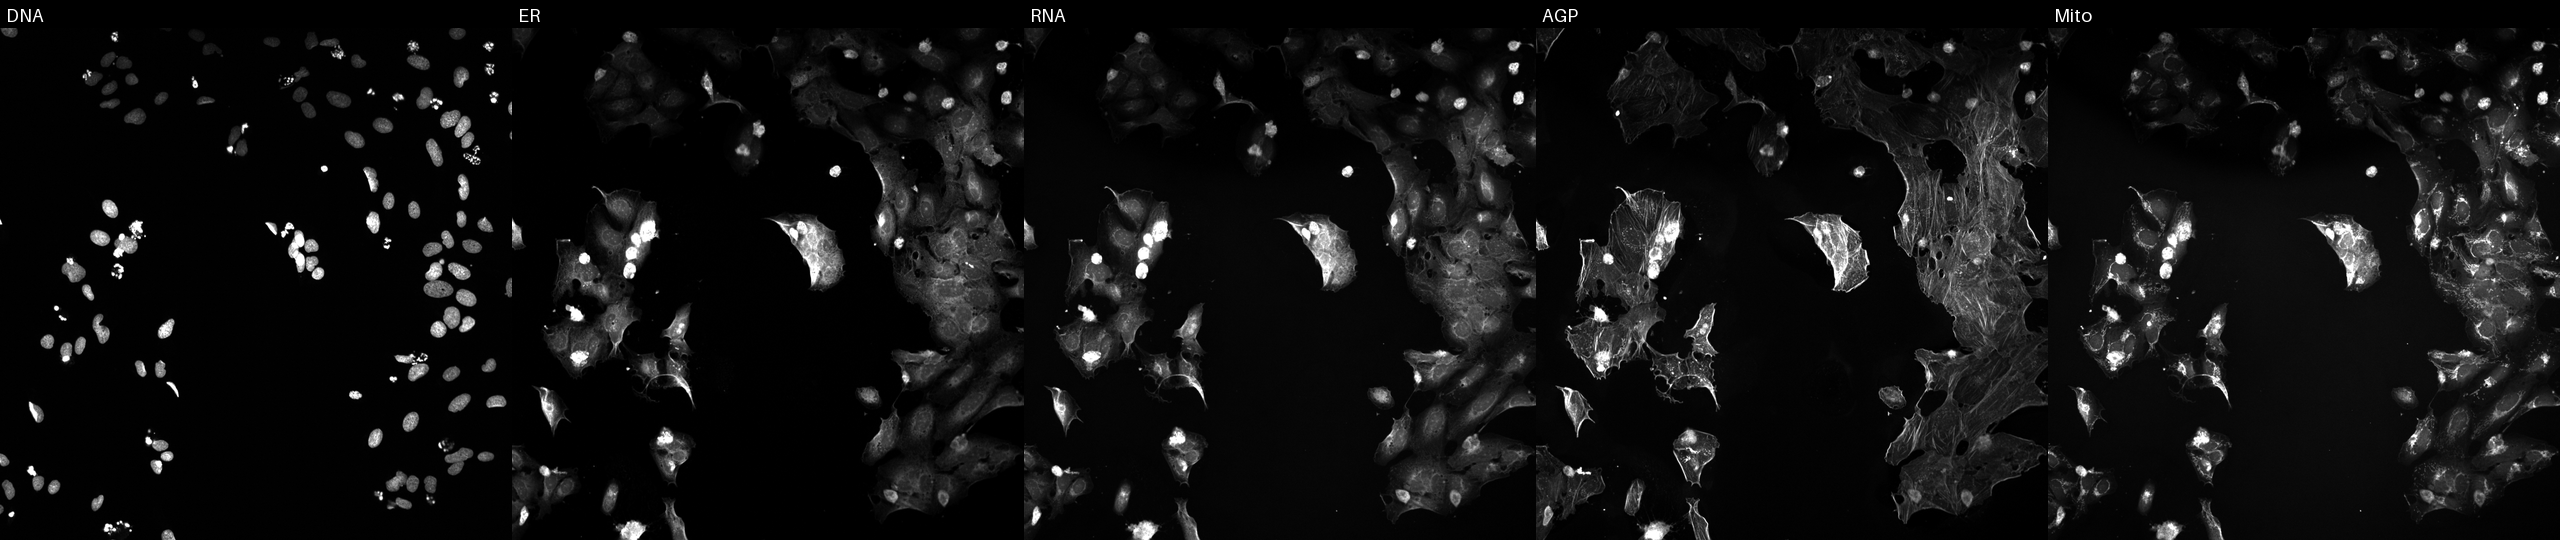
JUMP Cell Painting — TARGET2 plate. U2OS cells treated with a small-molecule compound (InChIKey WSMQUUGTQYPVPD-UHFFFAOYSA-N) [SMILES: COc1cccc(-c2cc(F)ccc2C2Cc3[nH]c(=N)nc(C)c3C(=O)N2)n1]. Channels (left→right): Hoechst 33342, concanavalin A, SYTO 14, phalloidin and WGA, MitoTracker.